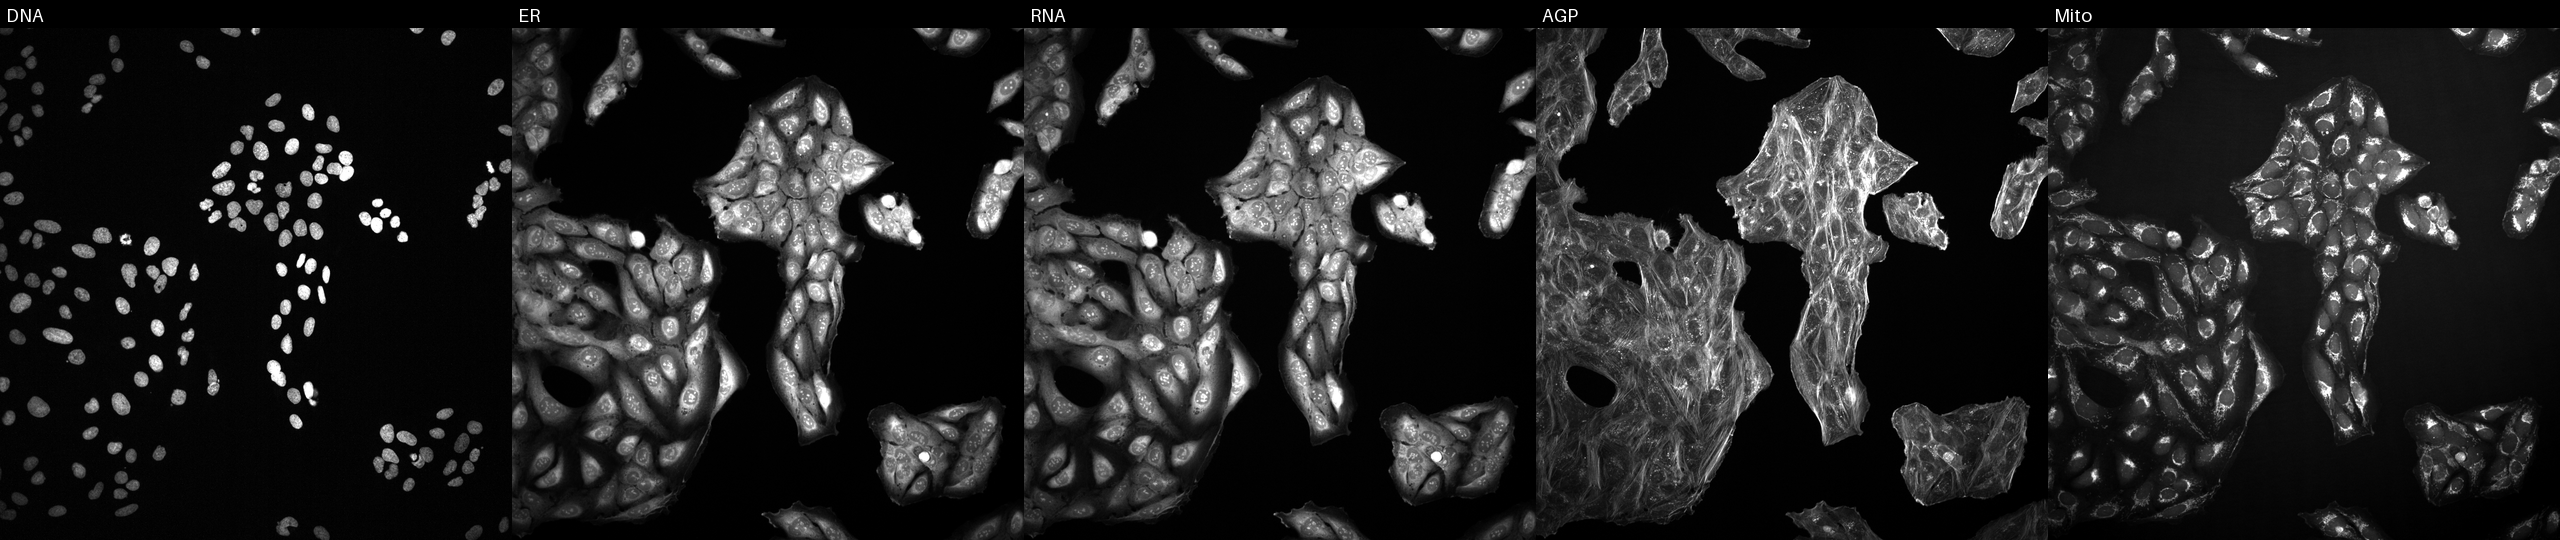
U2OS cells, Cell Painting assay, treated with a small-molecule compound. From left to right: Hoechst 33342, concanavalin A, SYTO 14, phalloidin and WGA, MitoTracker. Each panel is percentile-stretched 16-bit fluorescence.